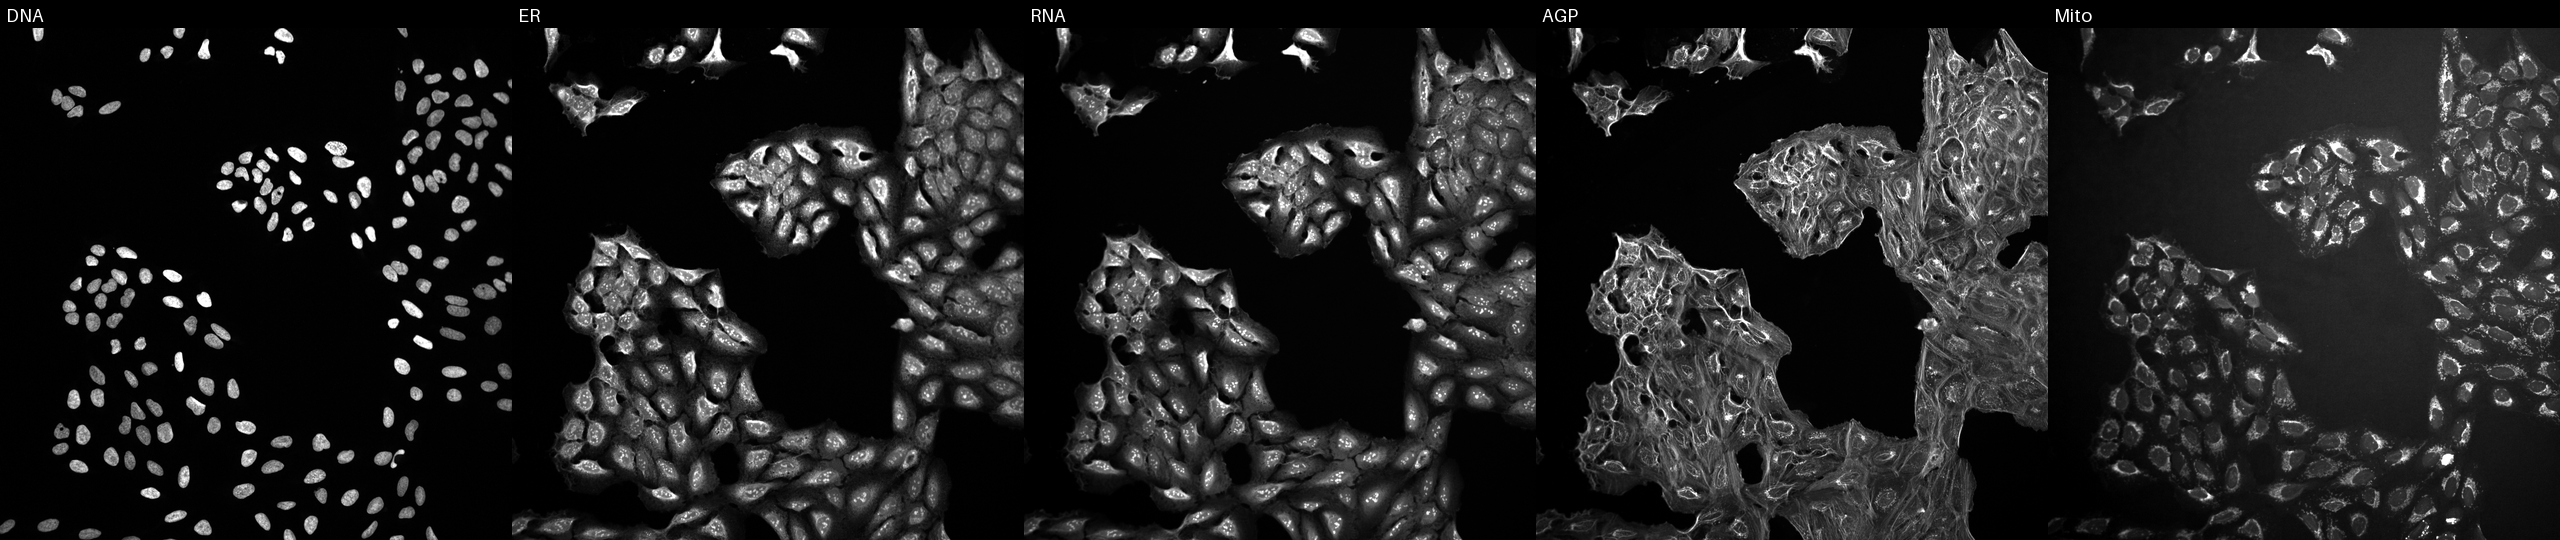
High-content fluorescence microscopy (Cell Painting). Cell line: U2OS. Perturbation: exposed to a small-molecule compound (InChIKey UGYXPZQILZRKJJ-UHFFFAOYSA-N) (JUMP id JCP2022_089172). The five panels, left to right, show Hoechst 33342, concanavalin A, SYTO 14, phalloidin and WGA, MitoTracker. Source 10, plate Dest210726-160150, well D23.